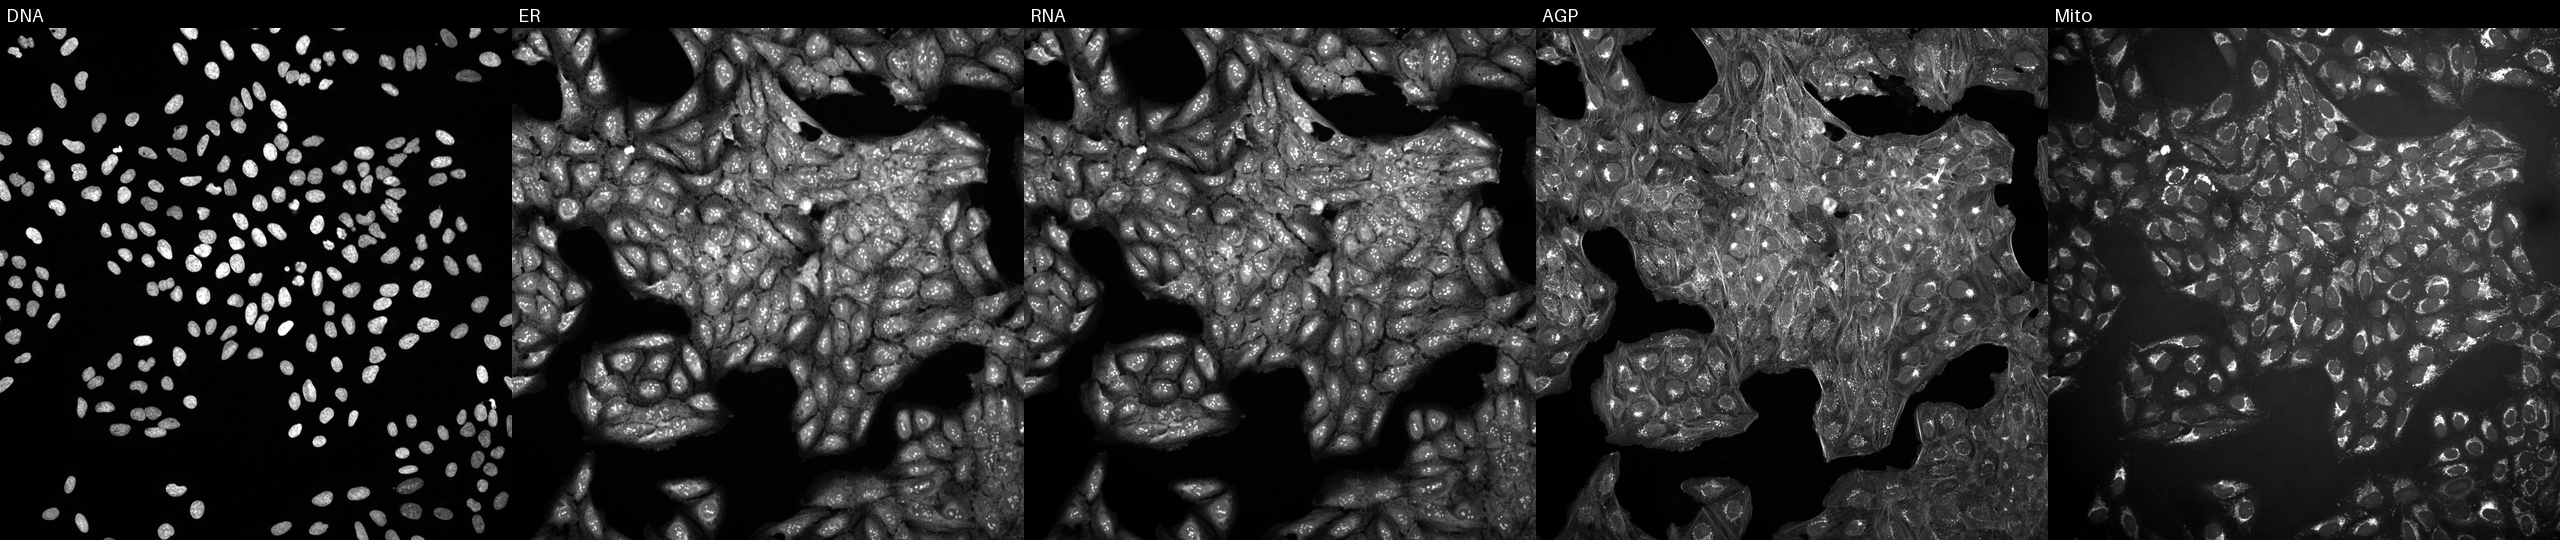
The five panels, left to right, show Hoechst 33342, concanavalin A, SYTO 14, phalloidin and WGA, MitoTracker. U2OS osteosarcoma cells in an empty control well (no perturbation) (JUMP id JCP2022_999999). Cell Painting assay, JUMP-CP dataset. Source 10, plate Dest210531-152149, well I09.